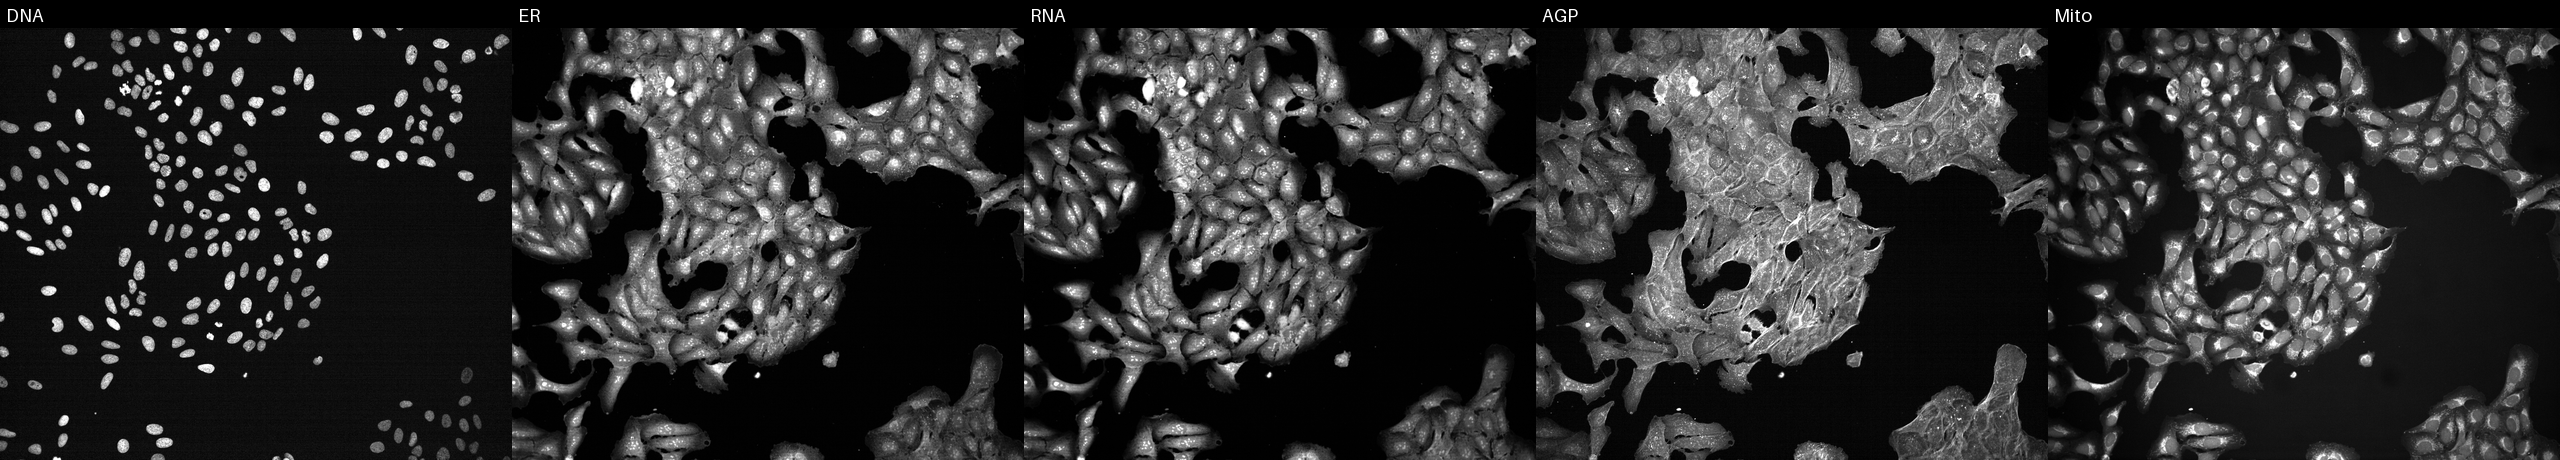
High-content fluorescence microscopy (Cell Painting). Cell line: U2OS. Perturbation: perturbed with a small-molecule compound (InChIKey QESQGTFWEQMCMH-UHFFFAOYSA-N) [SMILES: O=C(CSc1nc2c(c(=O)n1-c1ccccc1)SCC2)N=c1ccc(-c2ccccc2)c[nH]1] (JUMP id JCP2022_072945). From left to right: DNA (nuclei); ER (endoplasmic reticulum); RNA (nucleoli and cytoplasmic RNA); AGP (actin cytoskeleton, Golgi, and plasma membrane); Mito (mitochondria).